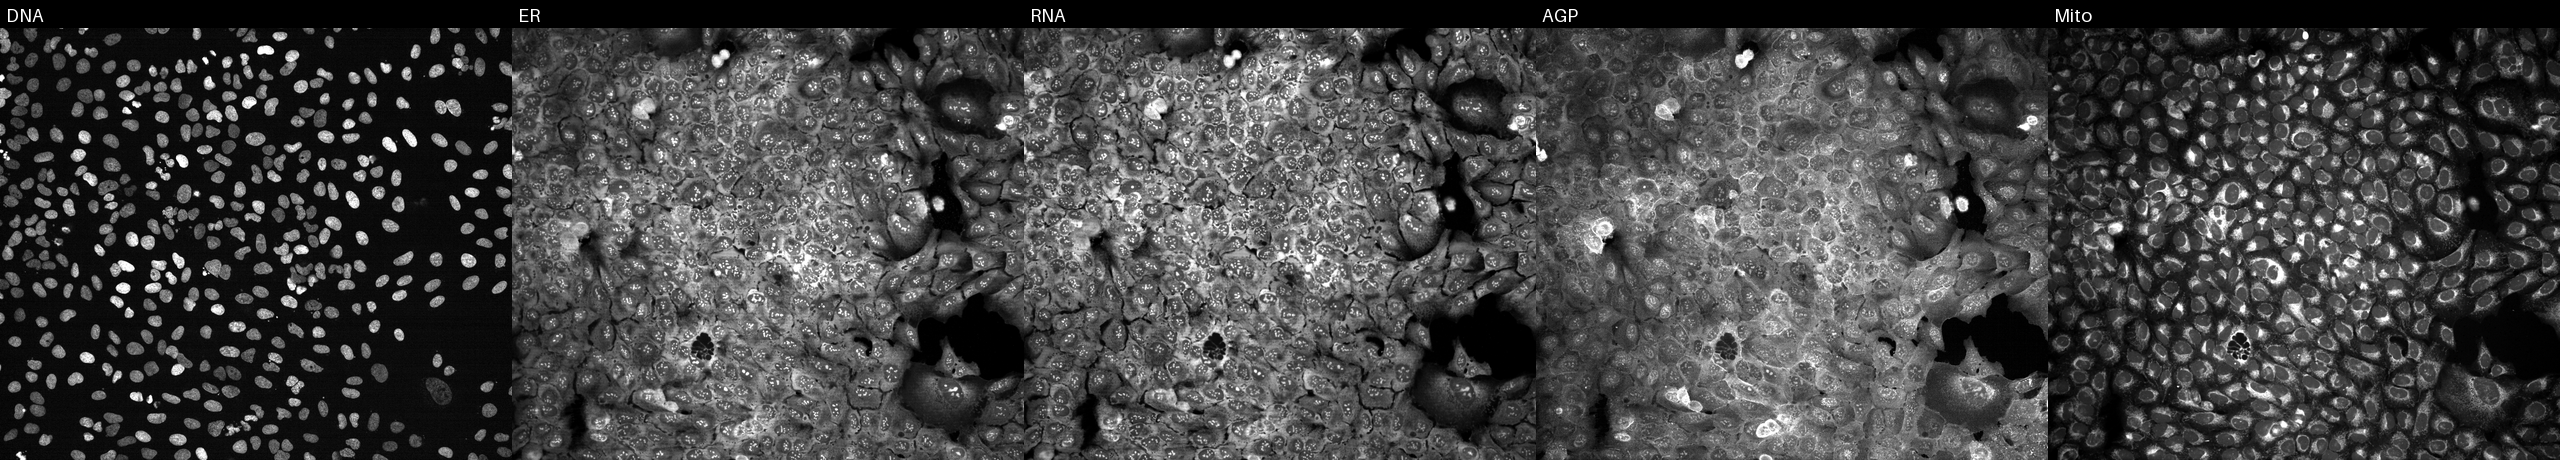
U2OS cells, Cell Painting assay, with ATP2A1 knocked out by CRISPR (JUMP id JCP2022_800709). Channels (left→right): DNA, ER, RNA, AGP, and Mito. Each panel is percentile-stretched 16-bit fluorescence. Source 13, plate CP-CC9-R4-04, well K14.